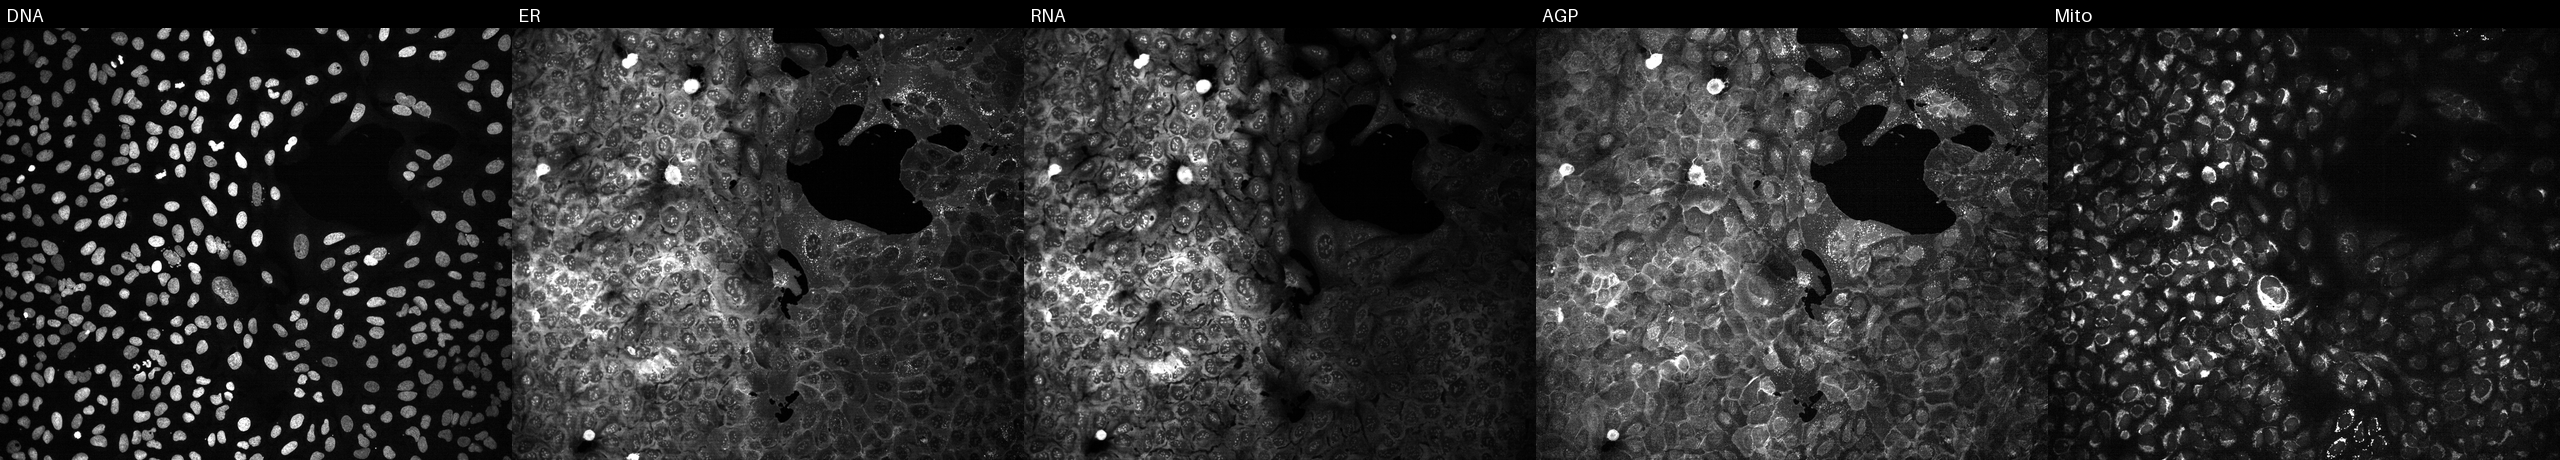
Five-channel Cell Painting image of U2OS cells with SOAT1 knocked out by CRISPR (JUMP id JCP2022_806672). Channels (left→right): DNA (nuclei); ER (endoplasmic reticulum); RNA (nucleoli and cytoplasmic RNA); AGP (actin cytoskeleton, Golgi, and plasma membrane); Mito (mitochondria). Source 13, plate CP-CC9-R3-01, well I21.